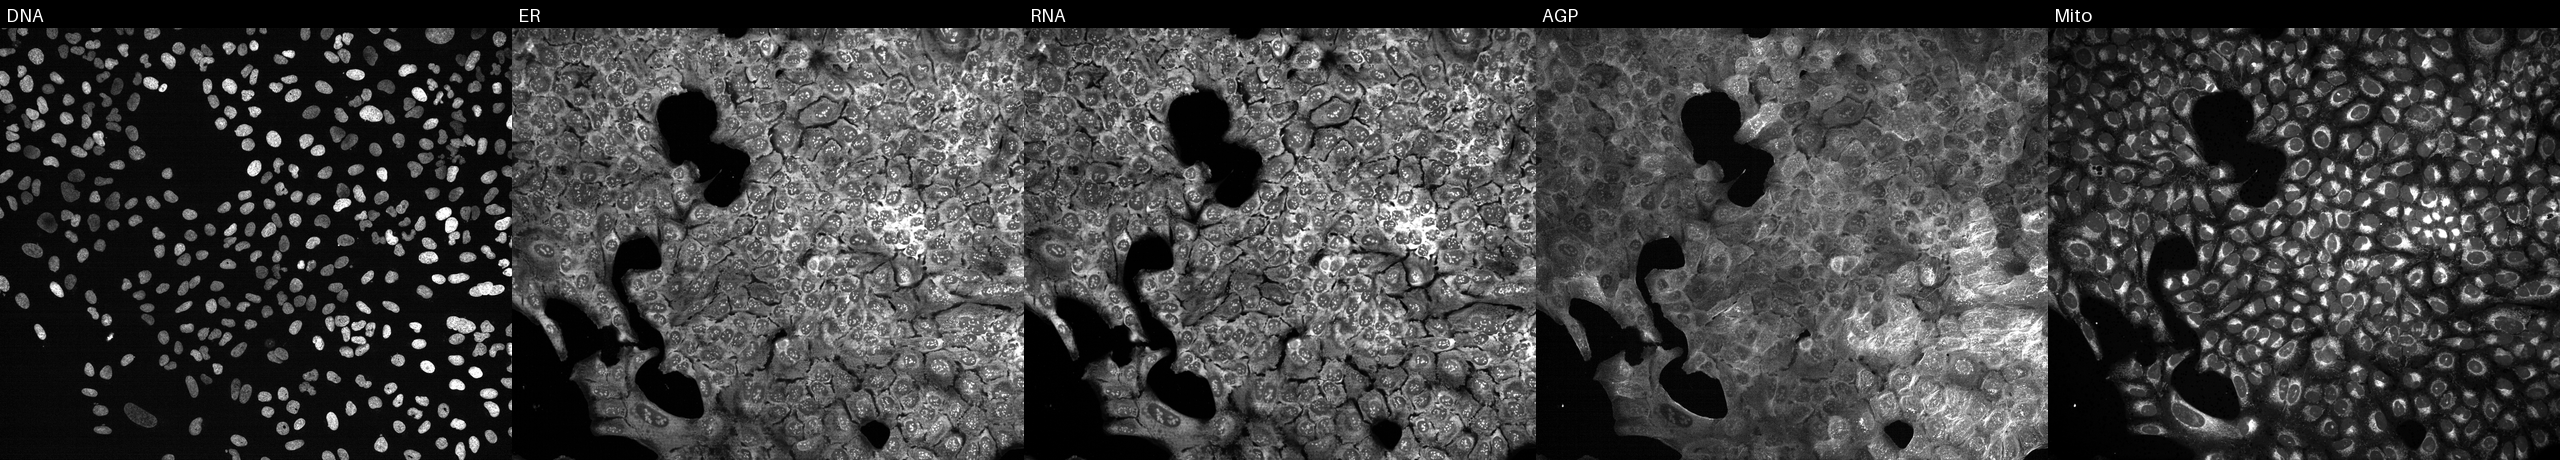
JUMP Cell Painting — CRISPR plate. U2OS cells with ARHGEF6 knocked out by CRISPR. Channels (left→right): DNA, ER, RNA, AGP, and Mito. Source 13, plate CP-CC9-R2-01, well H04.